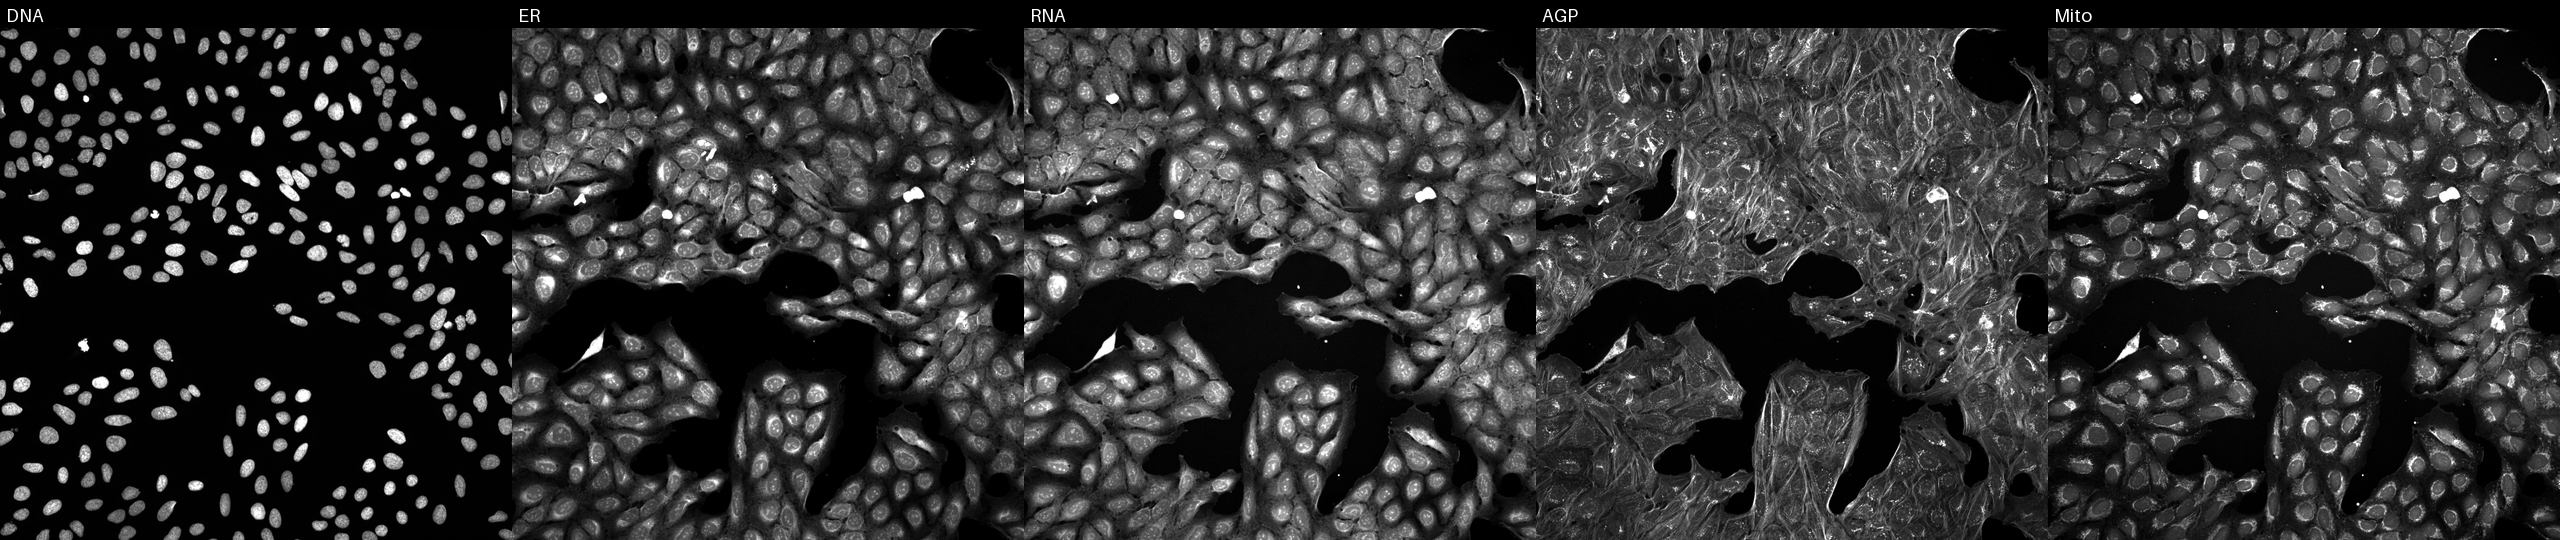
High-content fluorescence microscopy (Cell Painting). Cell line: U2OS. Perturbation: perturbed with a small-molecule compound (InChIKey HFNKQEVNSGCOJV-UHFFFAOYSA-N) (JUMP id JCP2022_029868). The five panels, left to right, show DNA (nuclei); ER (endoplasmic reticulum); RNA (nucleoli and cytoplasmic RNA); AGP (actin cytoskeleton, Golgi, and plasma membrane); Mito (mitochondria). Source 5, plate ACPJUM051, well J22.